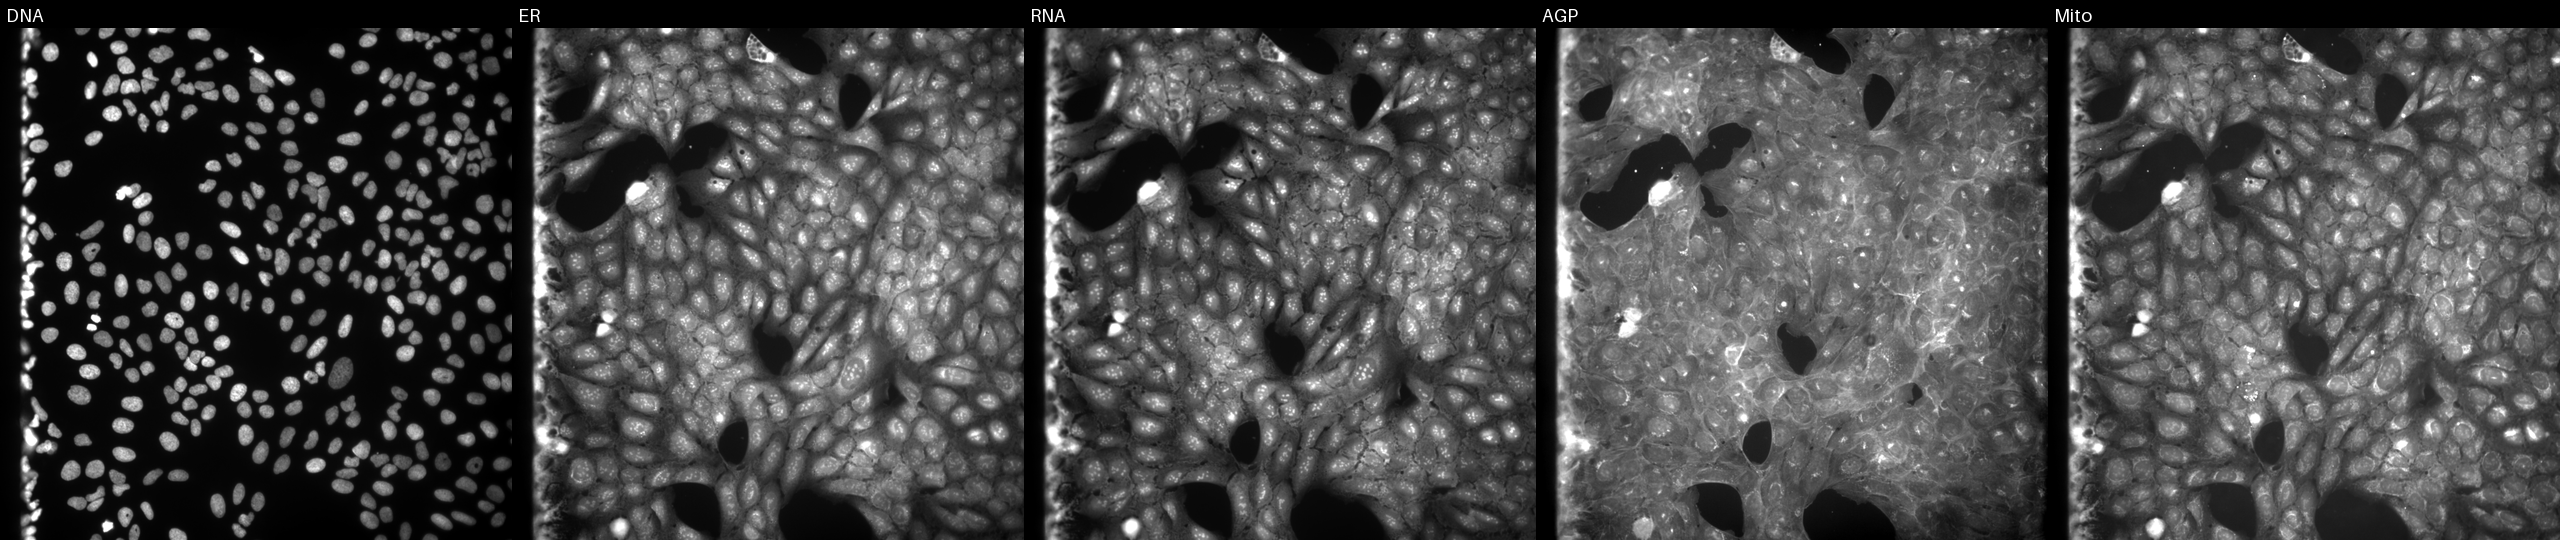
JUMP Cell Painting — COMPOUND plate. U2OS cells treated with a small-molecule compound (InChIKey IRNQSLIGLFWJGP-UHFFFAOYSA-N) (JUMP id JCP2022_036956). The five panels, left to right, show DNA, ER, RNA, AGP, and Mito. Source 9, plate GR00003381, well C10.